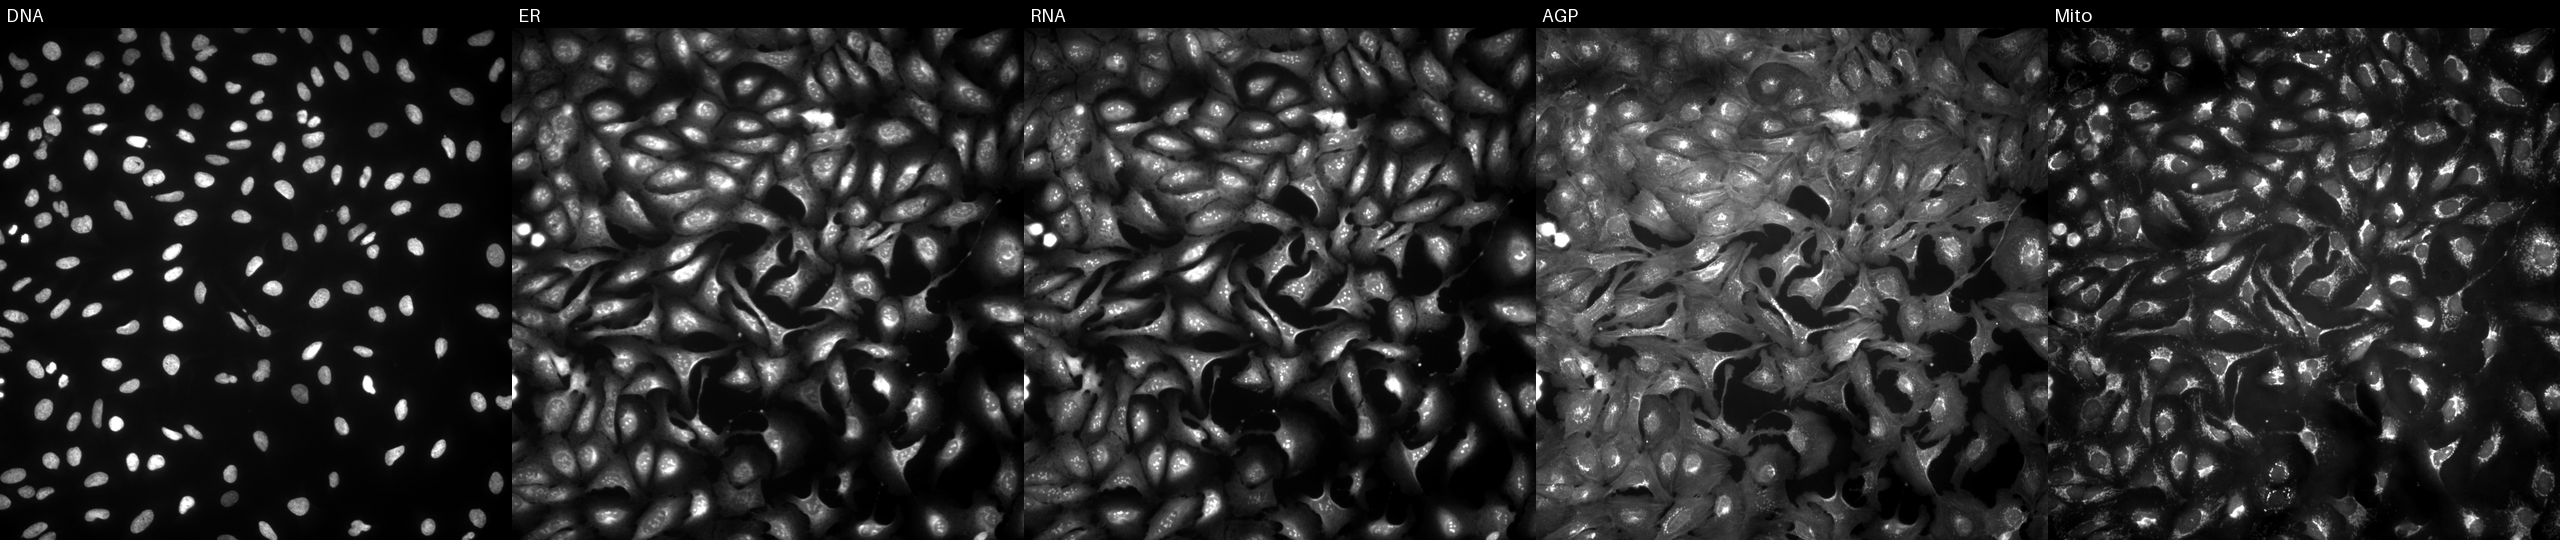
High-content fluorescence microscopy (Cell Painting). Cell line: U2OS. Perturbation: with GCLC overexpressed (ORF) (JUMP id JCP2022_900606). Panels show, left to right, Hoechst 33342, concanavalin A, SYTO 14, phalloidin and WGA, MitoTracker.